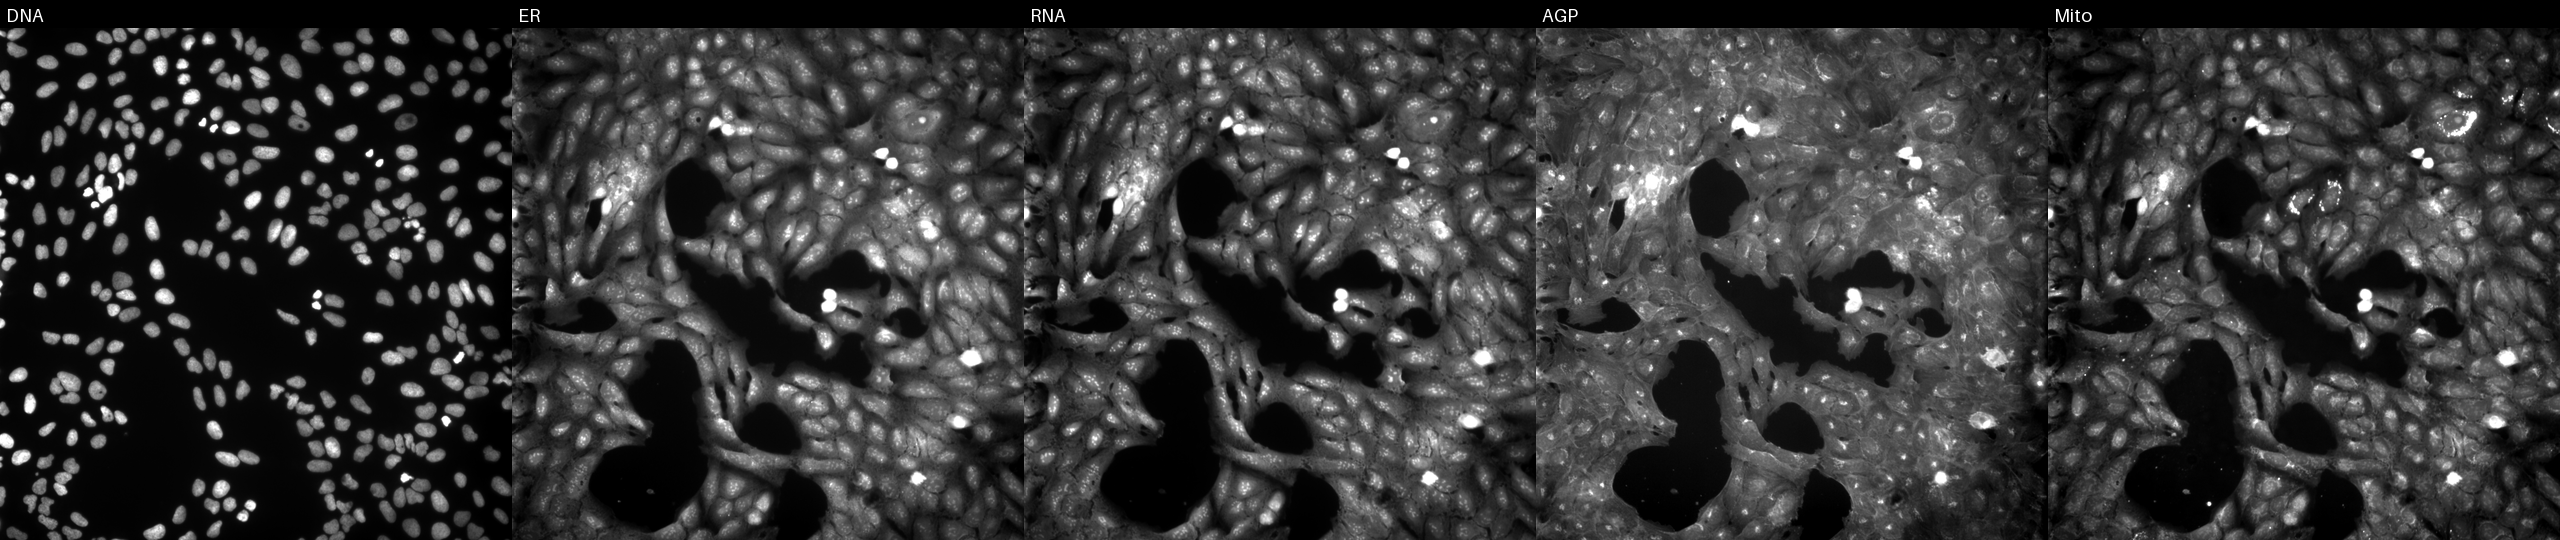
U2OS cells, Cell Painting assay, treated with DMSO vehicle only (negative control). Panels show, left to right, Hoechst 33342, concanavalin A, SYTO 14, phalloidin and WGA, MitoTracker. Each panel is percentile-stretched 16-bit fluorescence.